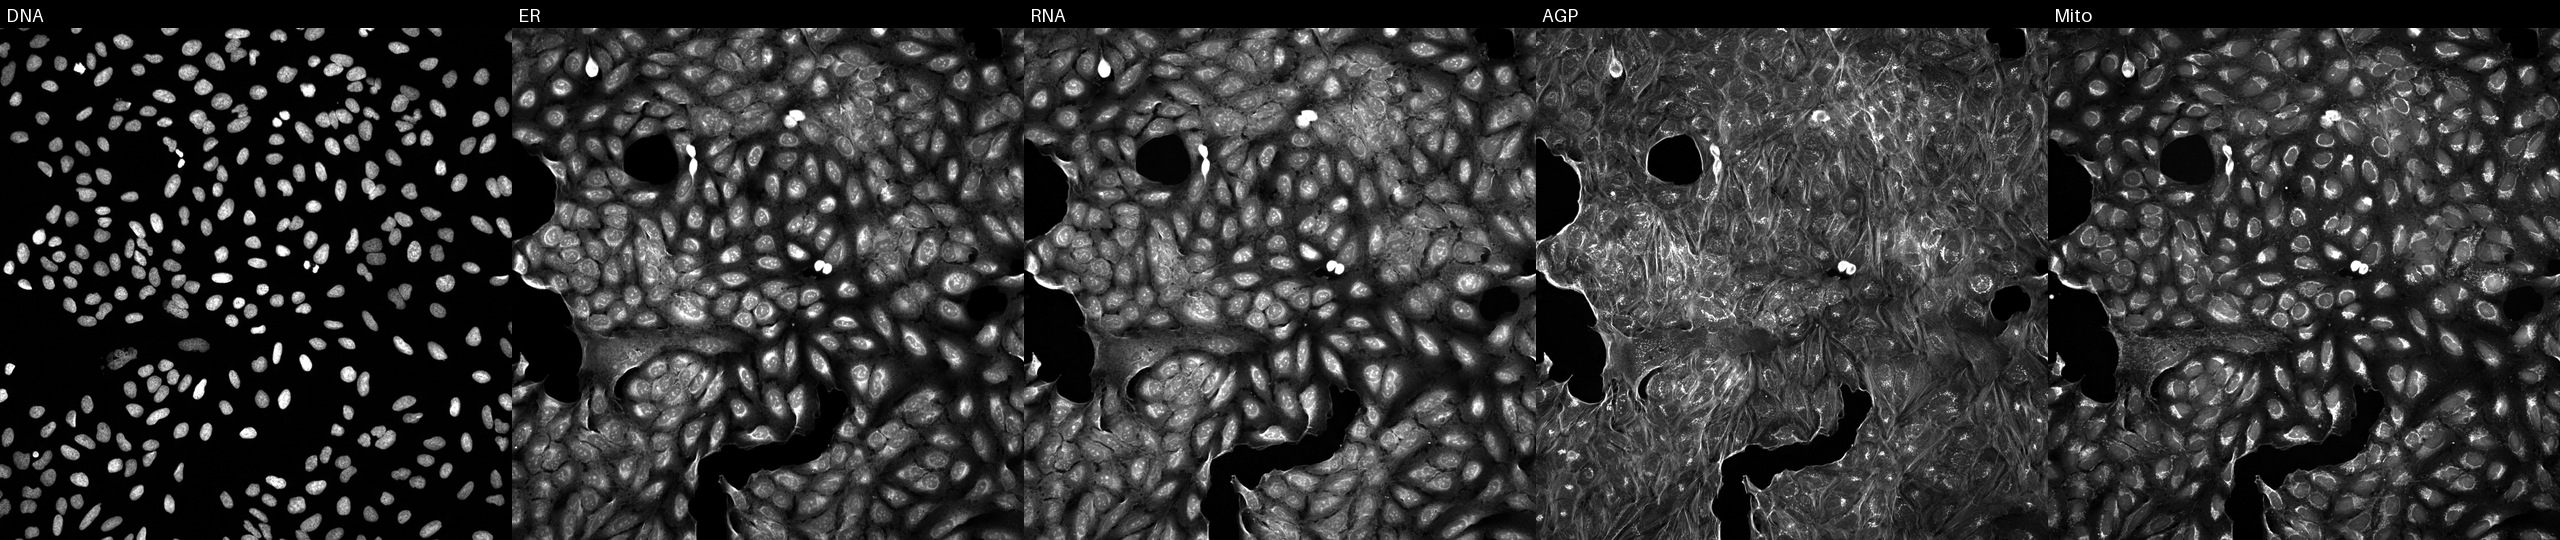
JUMP Cell Painting — TARGET2 plate. U2OS cells treated with DMSO vehicle only (negative control) (JUMP id JCP2022_033924). Channels (left→right): Hoechst 33342, concanavalin A, SYTO 14, phalloidin and WGA, MitoTracker.